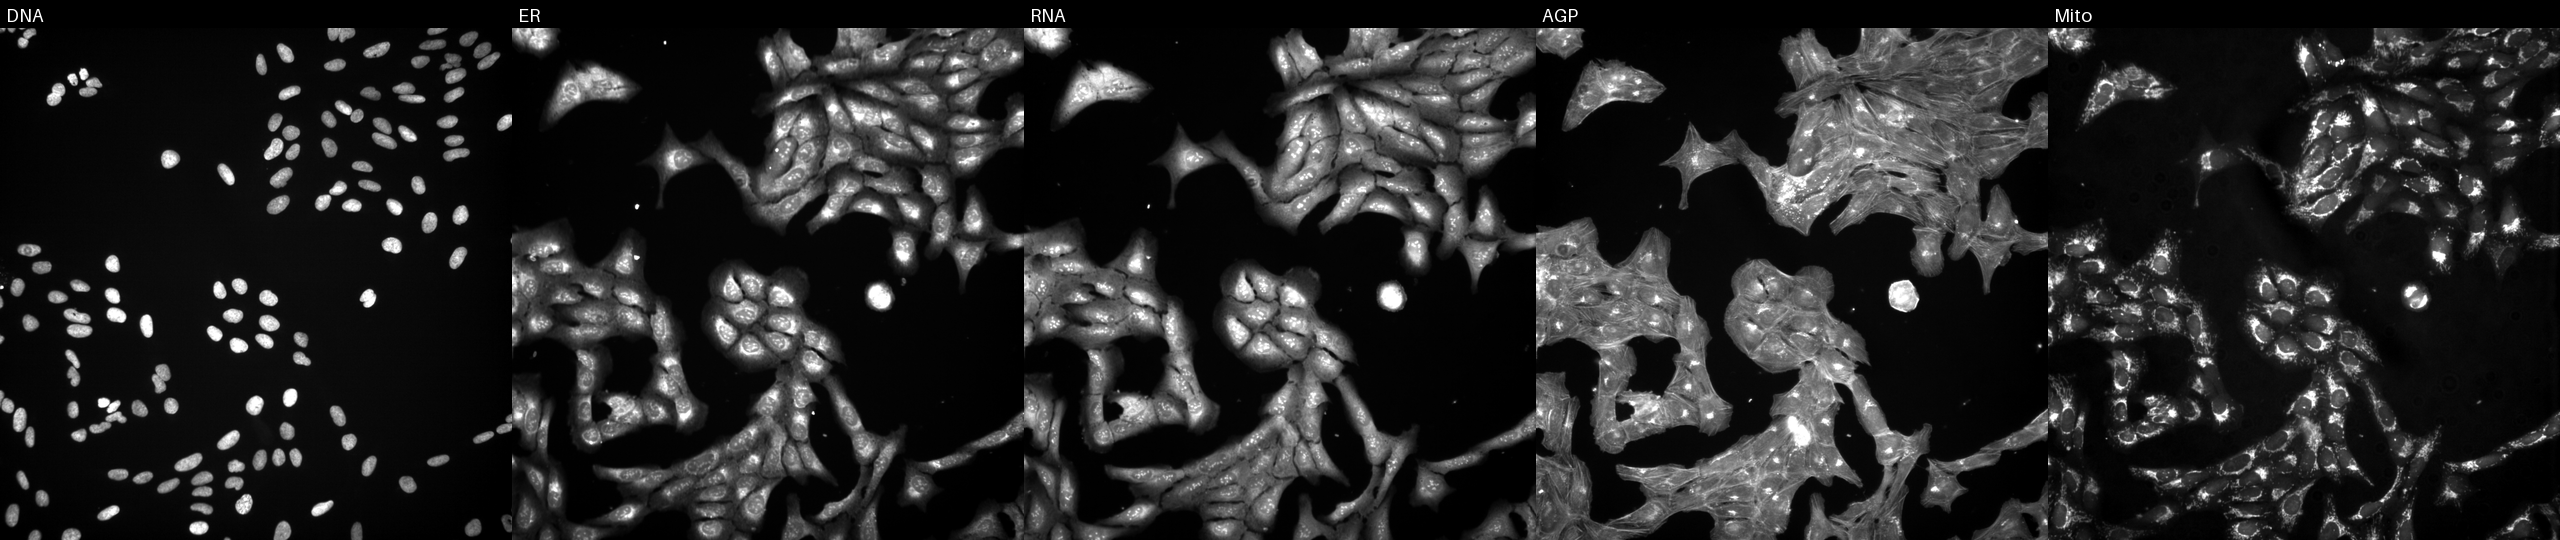
The five panels, left to right, show DNA, ER, RNA, AGP, and Mito. U2OS osteosarcoma cells treated with DMSO vehicle only (negative control). Cell Painting assay, JUMP-CP dataset.